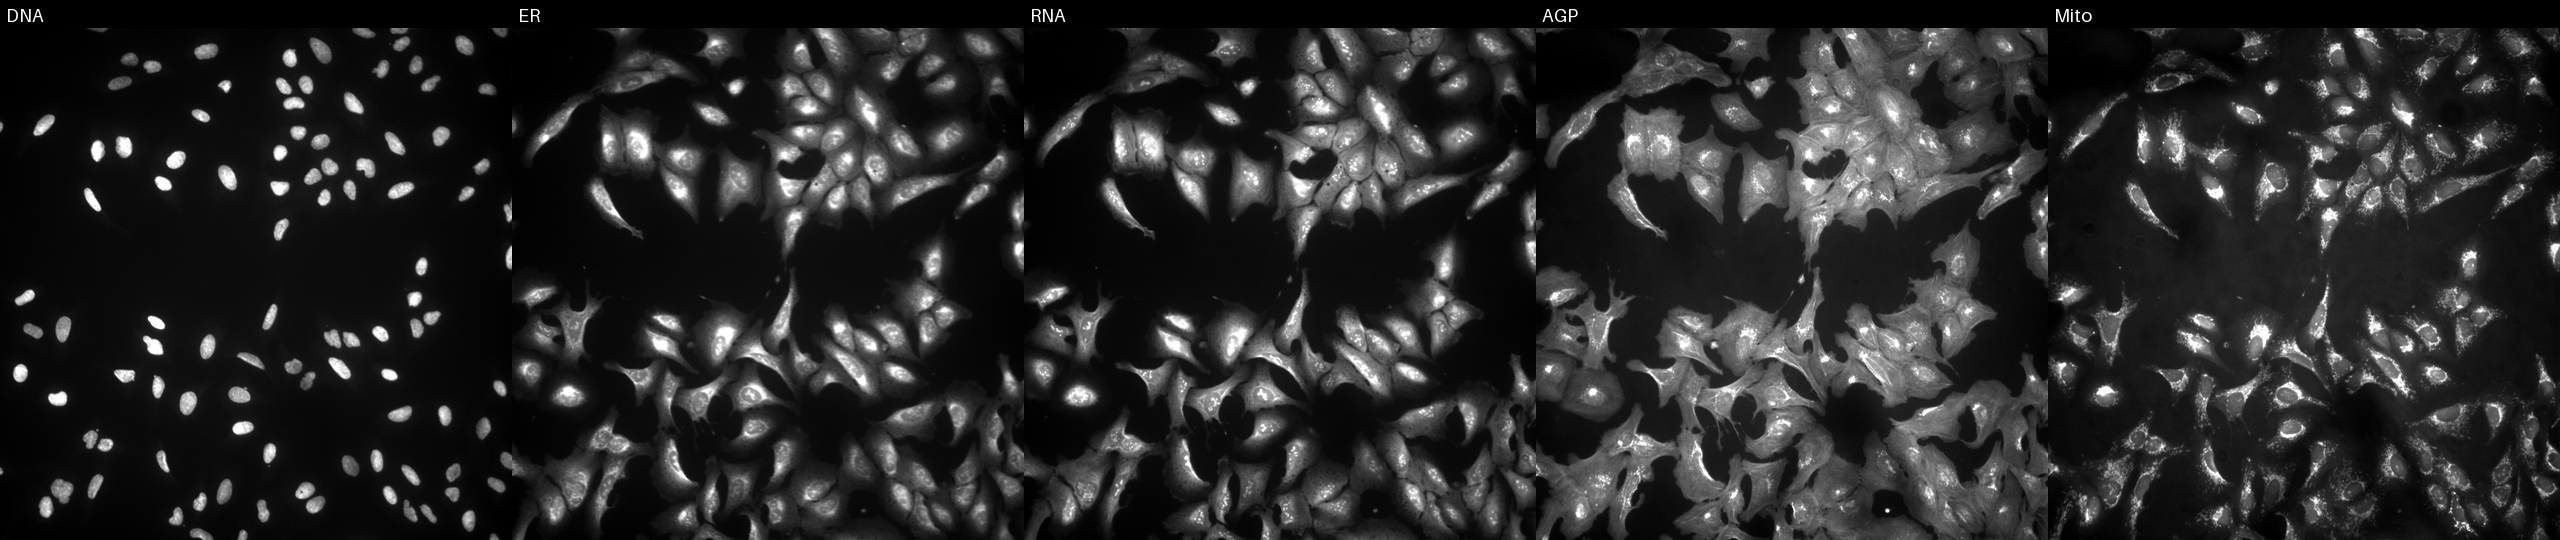
JUMP Cell Painting — ORF plate. U2OS cells transduced with an ORF construct for TLK2 (JUMP id JCP2022_910794). Panels show, left to right, DNA, ER, RNA, AGP, and Mito.